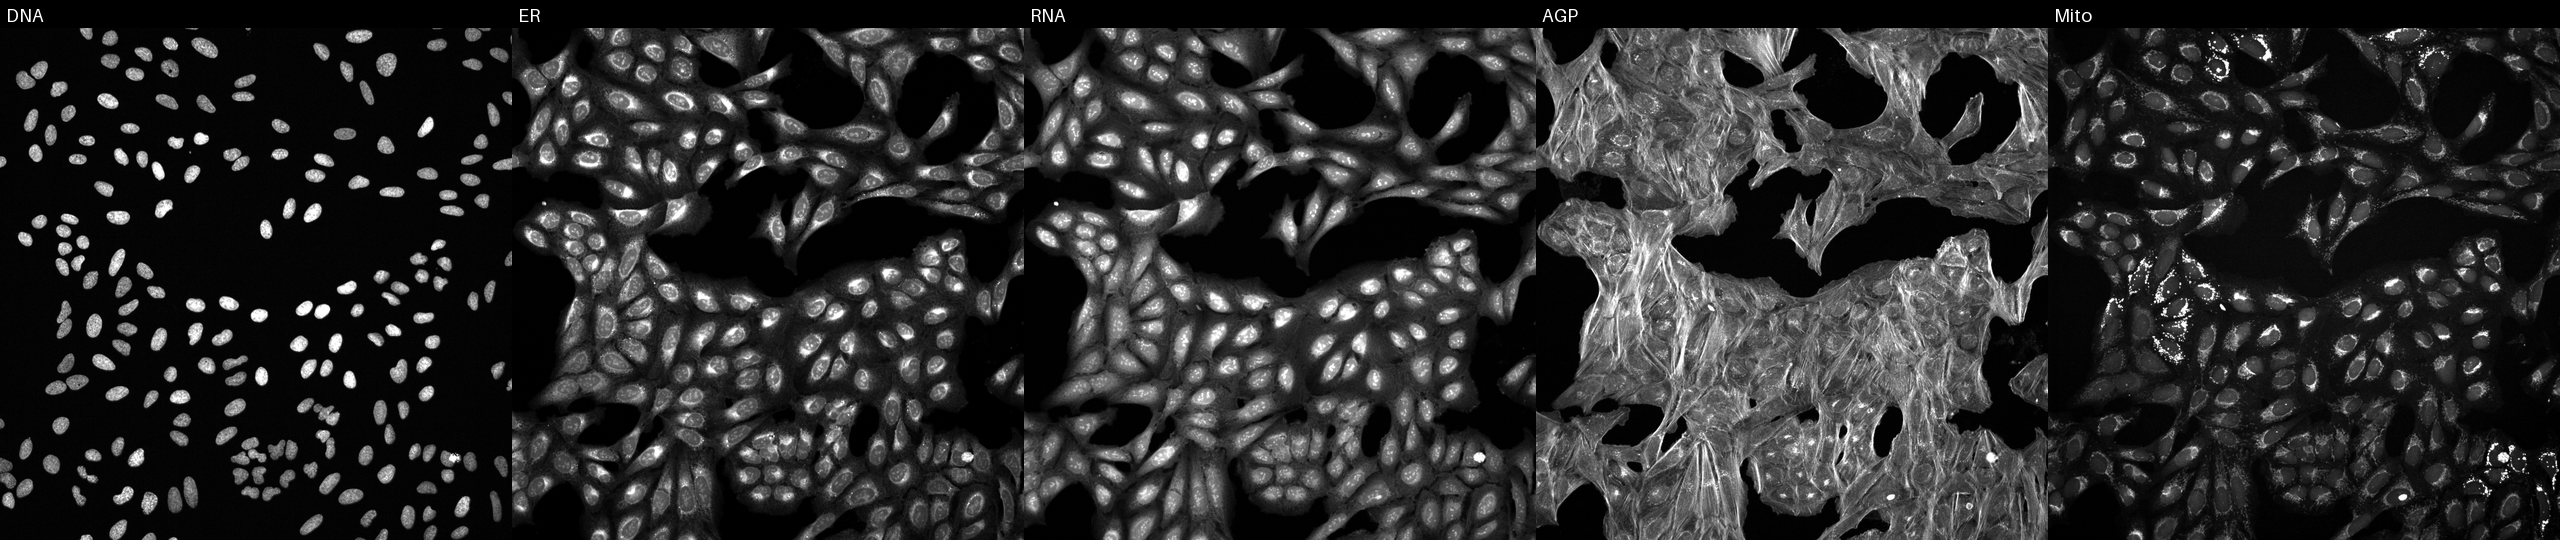
High-content fluorescence microscopy (Cell Painting). Cell line: U2OS. Perturbation: treated with a small-molecule compound (JUMP id JCP2022_030517). Channels (left→right): DNA, ER, RNA, AGP, and Mito.